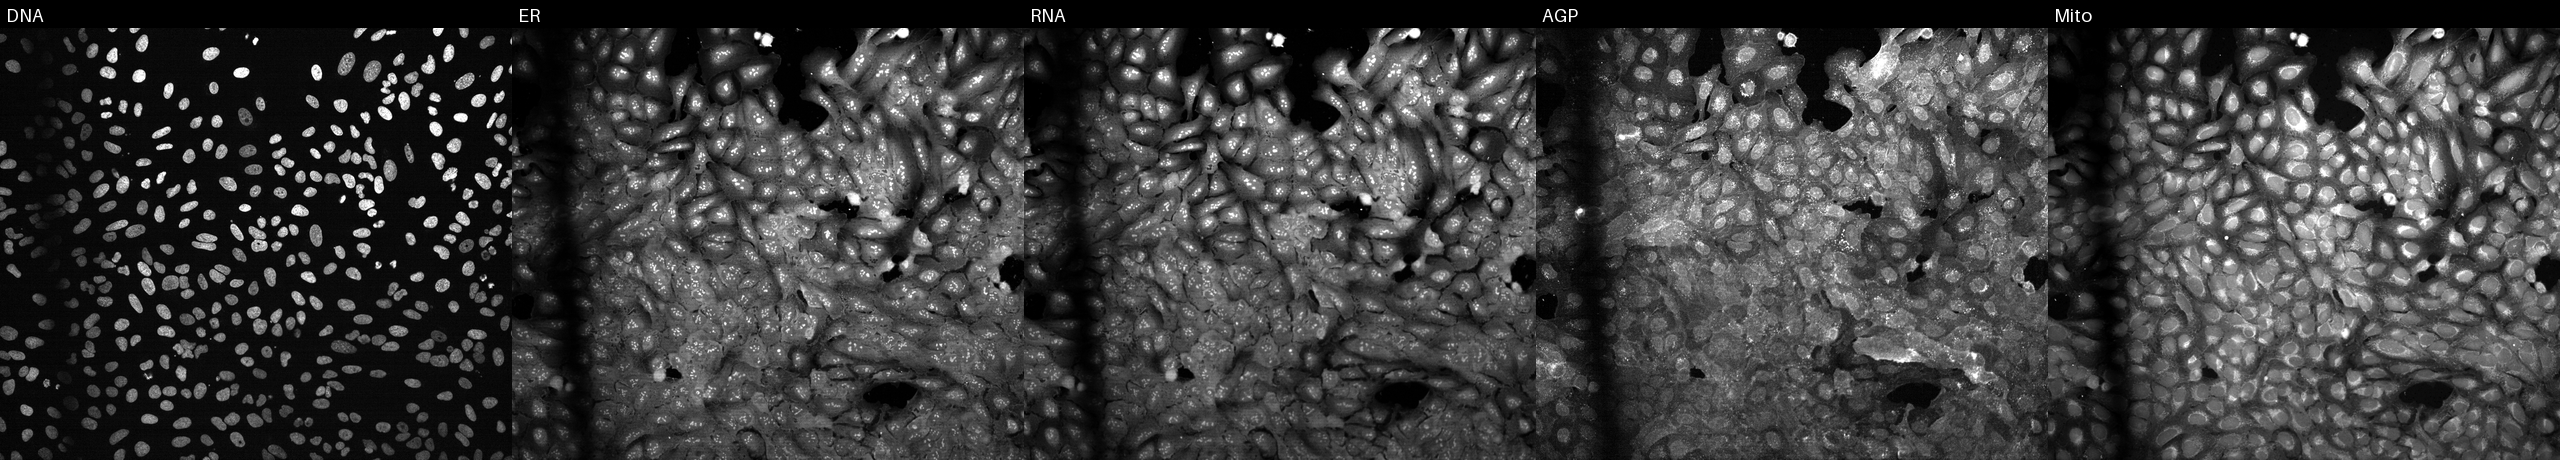
This image strip shows the five Cell Painting channels for a single field of U2OS cells CRISPR-edited to disrupt RAB21 (JUMP id JCP2022_805750). From left to right: DNA, ER, RNA, AGP, and Mito. Source 13, plate CP-CC9-R1-01, well K12.